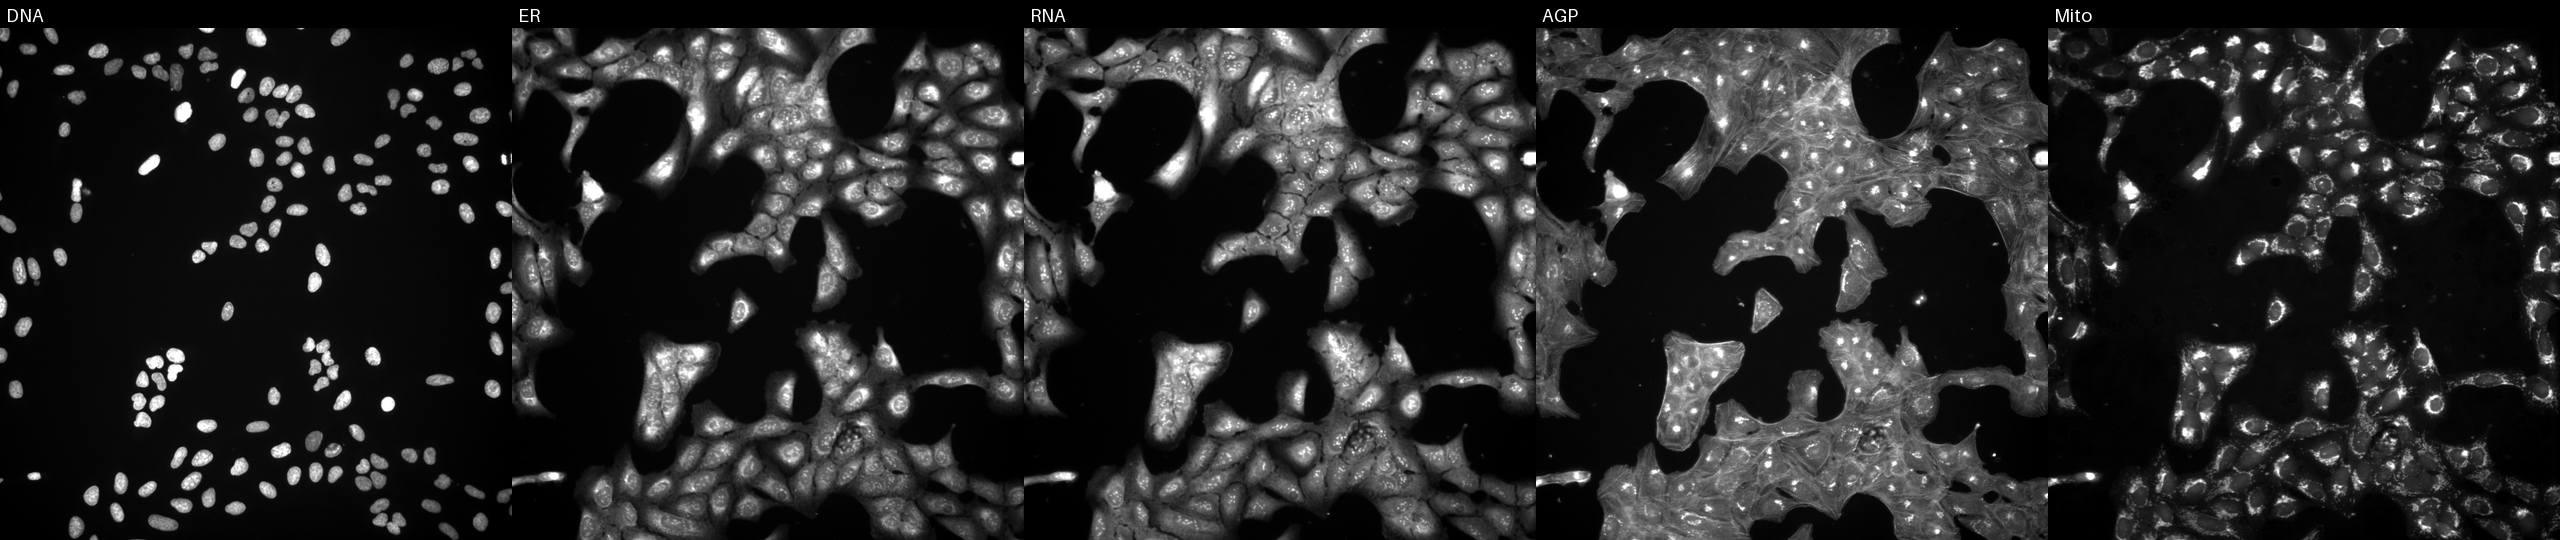
Five-channel Cell Painting image of U2OS cells treated with a small-molecule compound (InChIKey ZNNLBTZKUZBEKO-UHFFFAOYSA-N) [SMILES: COc1ccc(Cl)cc1C(=O)NCCc1ccc(S(=O)(=O)NC(=O)NC2CCCCC2)cc1] (JUMP id JCP2022_114461). Panels show, left to right, Hoechst 33342, concanavalin A, SYTO 14, phalloidin and WGA, MitoTracker. Source 3, plate JCPQC052, well O15.